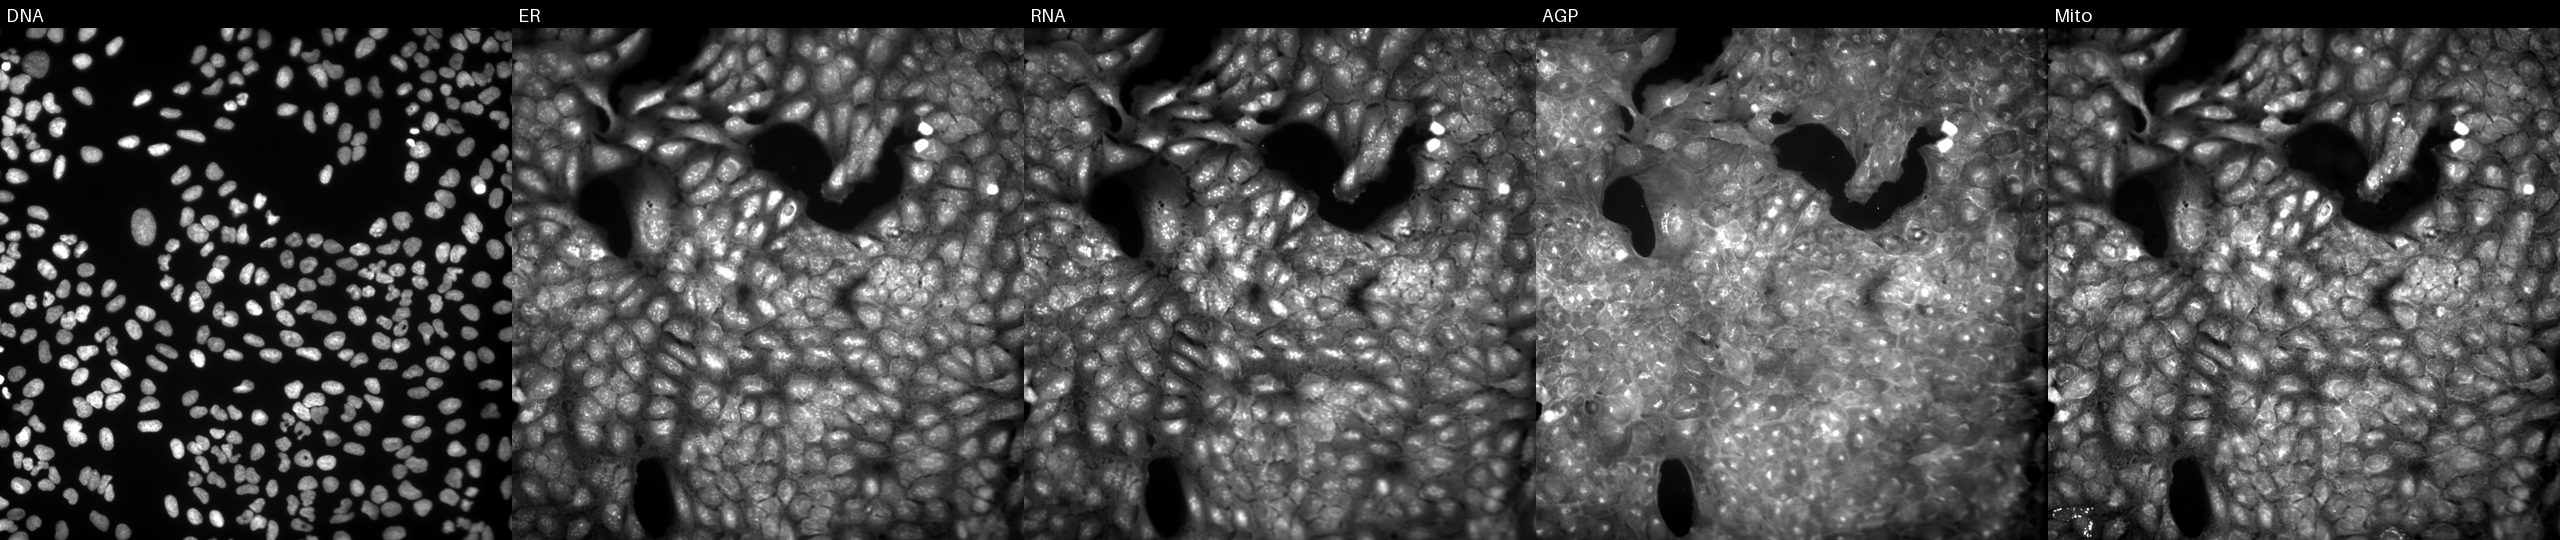
High-content fluorescence microscopy (Cell Painting). Cell line: U2OS. Perturbation: treated with a small-molecule compound (InChIKey ZBIZCHSVQKULCF-UHFFFAOYSA-N). The five panels, left to right, show DNA, ER, RNA, AGP, and Mito. Source 9, plate GR00003382, well W35.